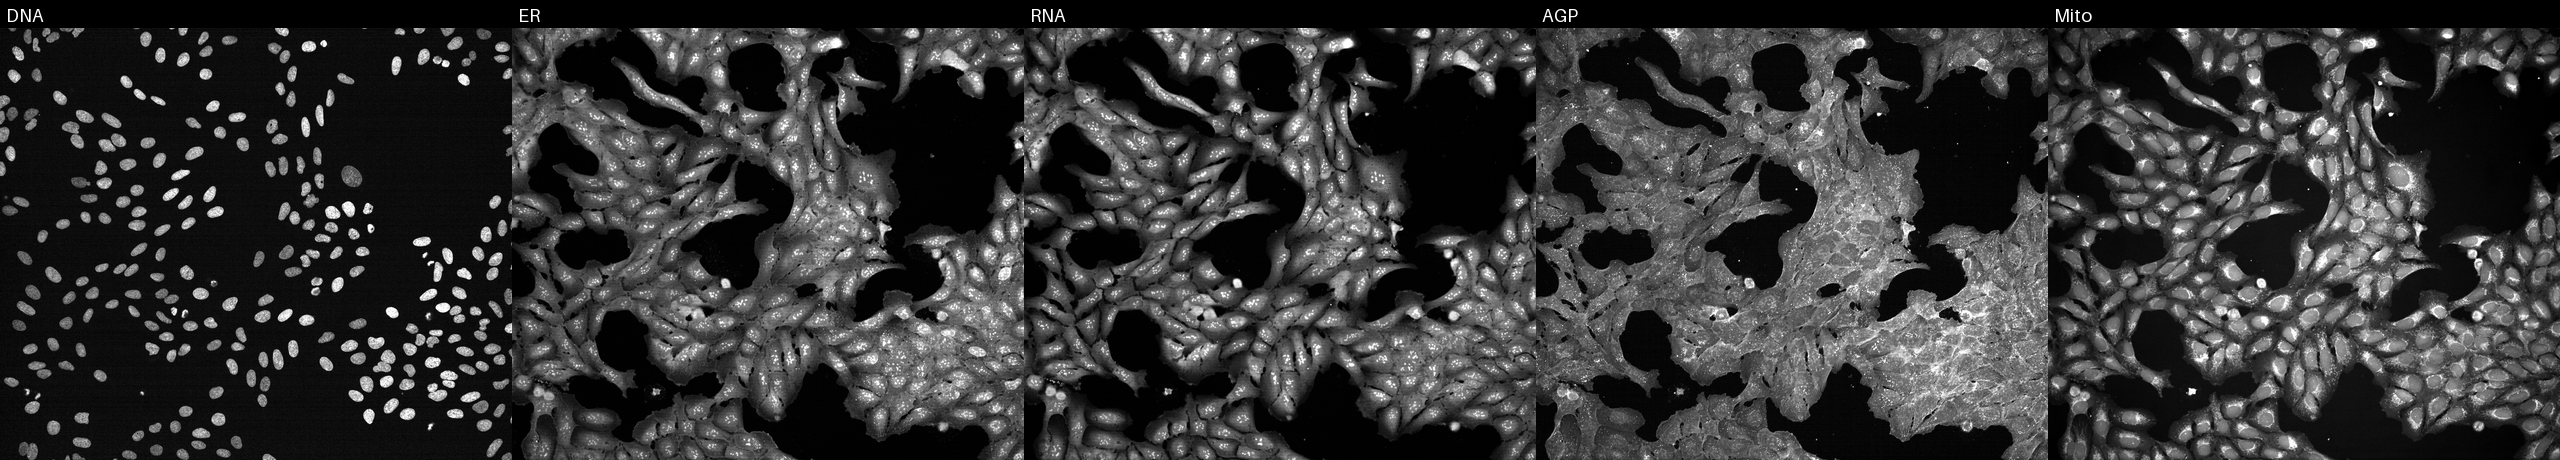
JUMP Cell Painting — TARGET2 plate. U2OS cells treated with a small-molecule compound (InChIKey XDFKWGIBQMHSOH-UHFFFAOYSA-N) (JUMP id JCP2022_102917). Panels show, left to right, DNA (nuclei); ER (endoplasmic reticulum); RNA (nucleoli and cytoplasmic RNA); AGP (actin cytoskeleton, Golgi, and plasma membrane); Mito (mitochondria).